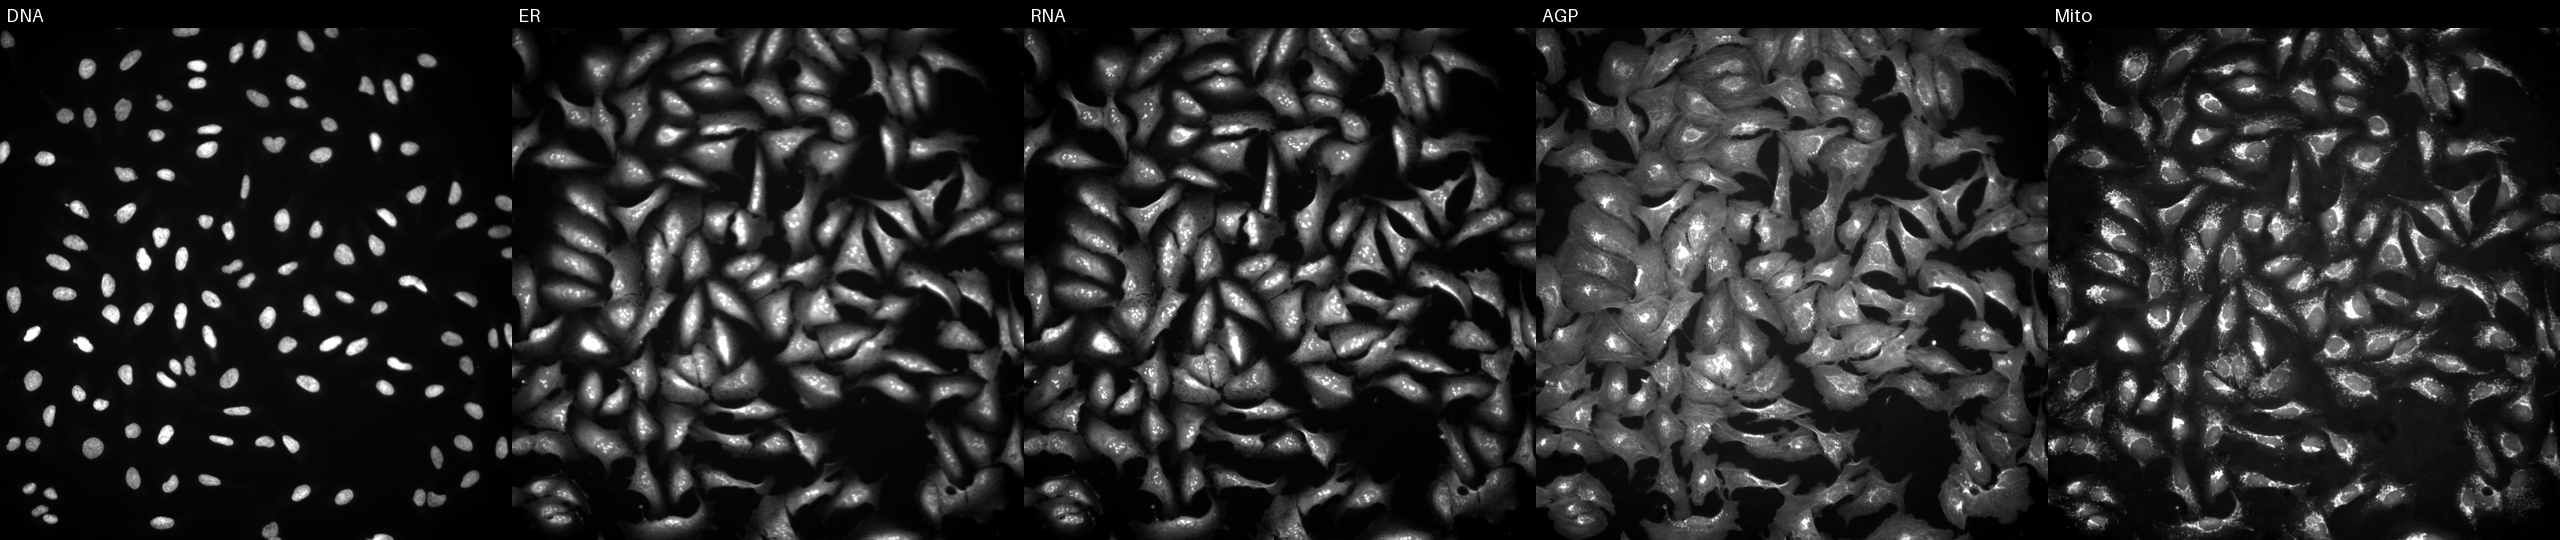
JUMP Cell Painting — ORF plate. U2OS cells transduced with an ORF construct for ZNF169. From left to right: Hoechst 33342, concanavalin A, SYTO 14, phalloidin and WGA, MitoTracker. Source 4, plate BR00117035, well H17.